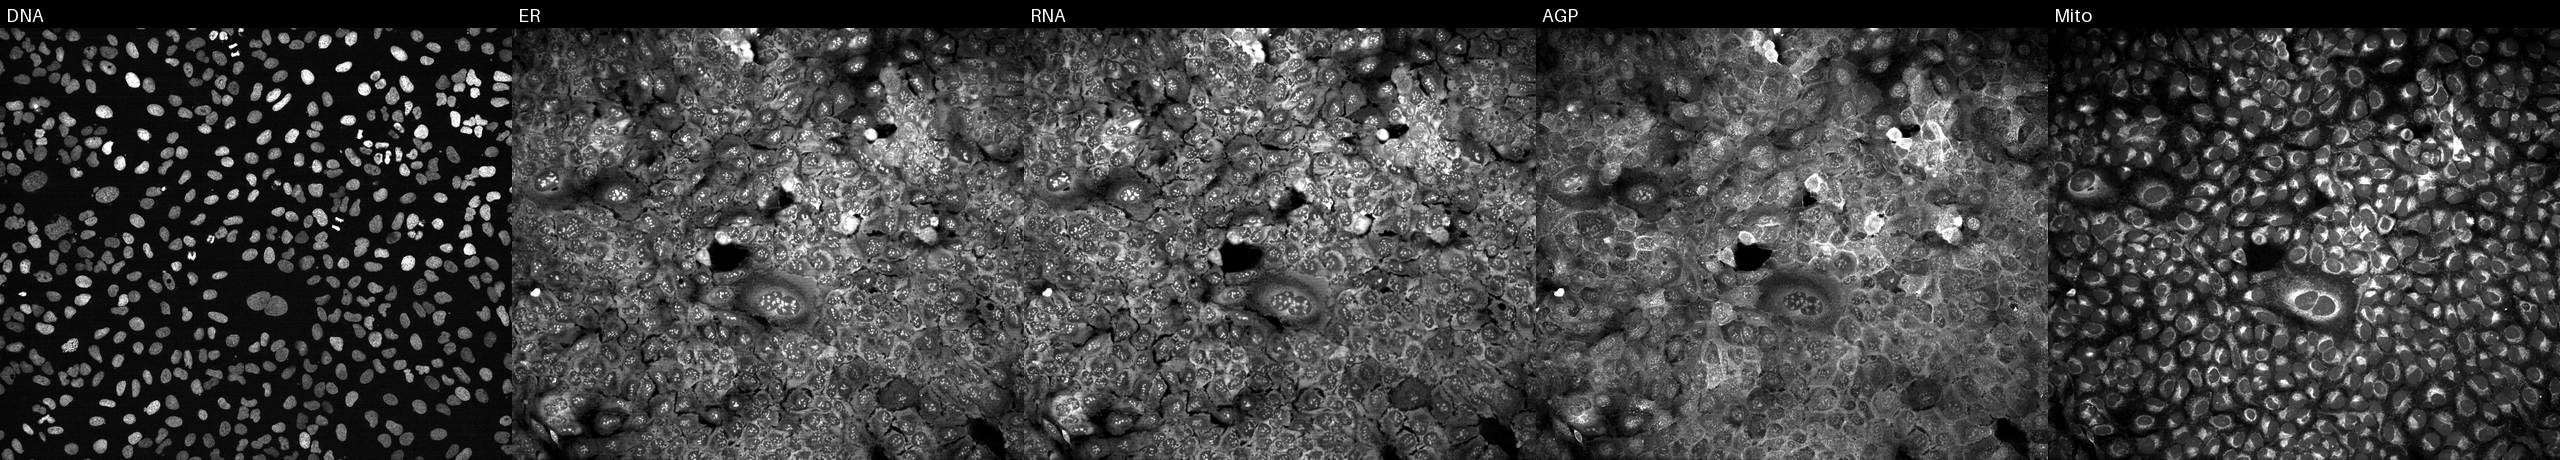
Channels (left→right): DNA, ER, RNA, AGP, and Mito. U2OS osteosarcoma cells following CRISPR knockout of UQCRB. Cell Painting assay, JUMP-CP dataset. Source 13, plate CP-CC9-R4-04, well H11.